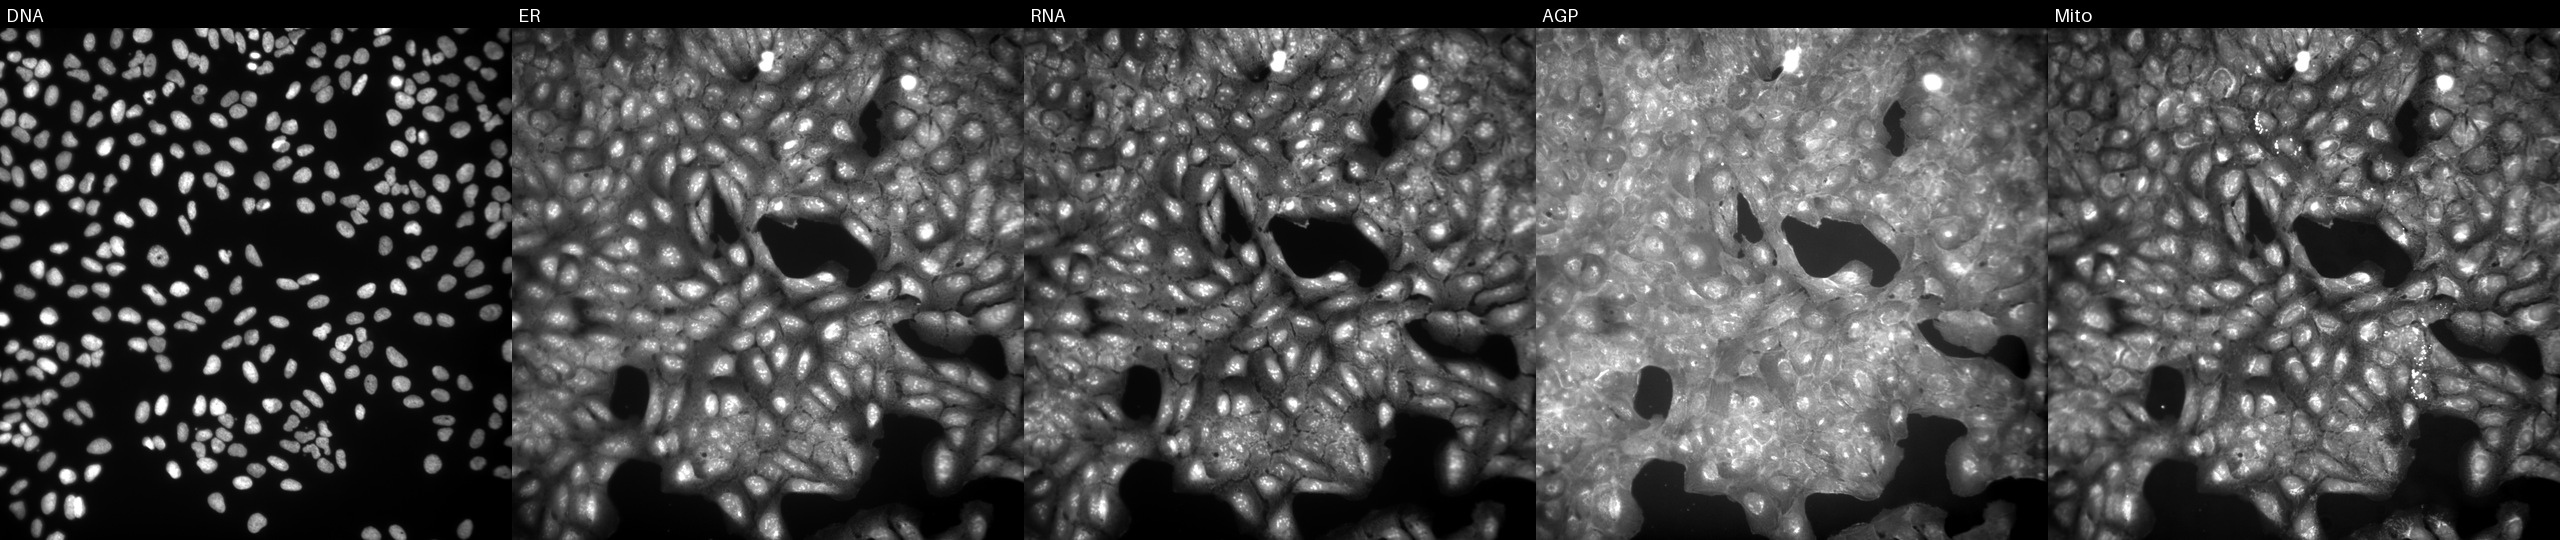
High-content fluorescence microscopy (Cell Painting). Cell line: U2OS. Perturbation: treated with a small-molecule compound (InChIKey ULQZYDDZLCABPO-UHFFFAOYSA-N) [SMILES: CC(=O)N=c1[nH]c2ccccc2n1Cc1ccccc1Cl]. Panels show, left to right, DNA, ER, RNA, AGP, and Mito.